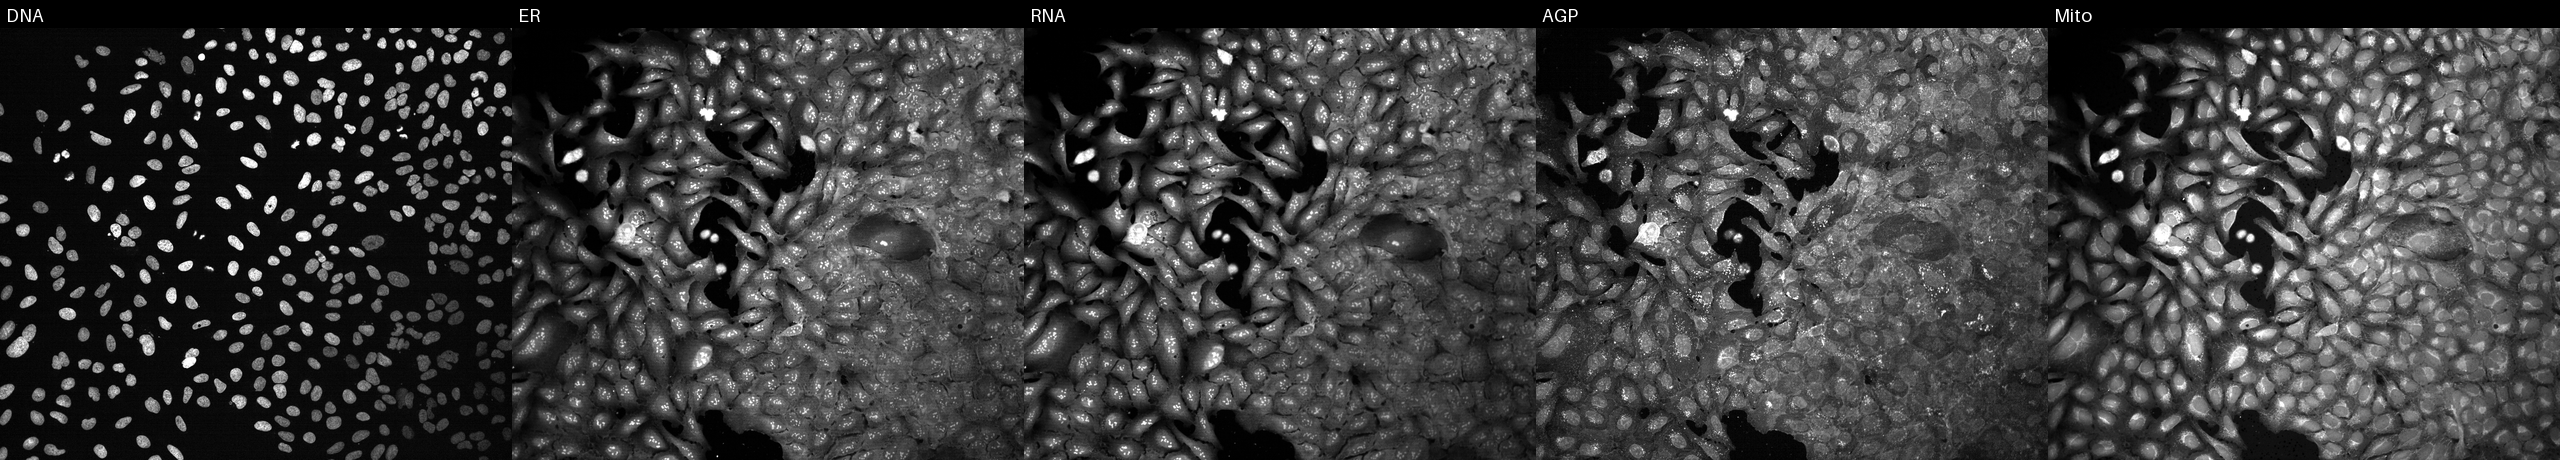
U2OS cells, Cell Painting assay, with MLH3 knocked out by CRISPR (JUMP id JCP2022_804194). From left to right: DNA (nuclei); ER (endoplasmic reticulum); RNA (nucleoli and cytoplasmic RNA); AGP (actin cytoskeleton, Golgi, and plasma membrane); Mito (mitochondria). Each panel is percentile-stretched 16-bit fluorescence.